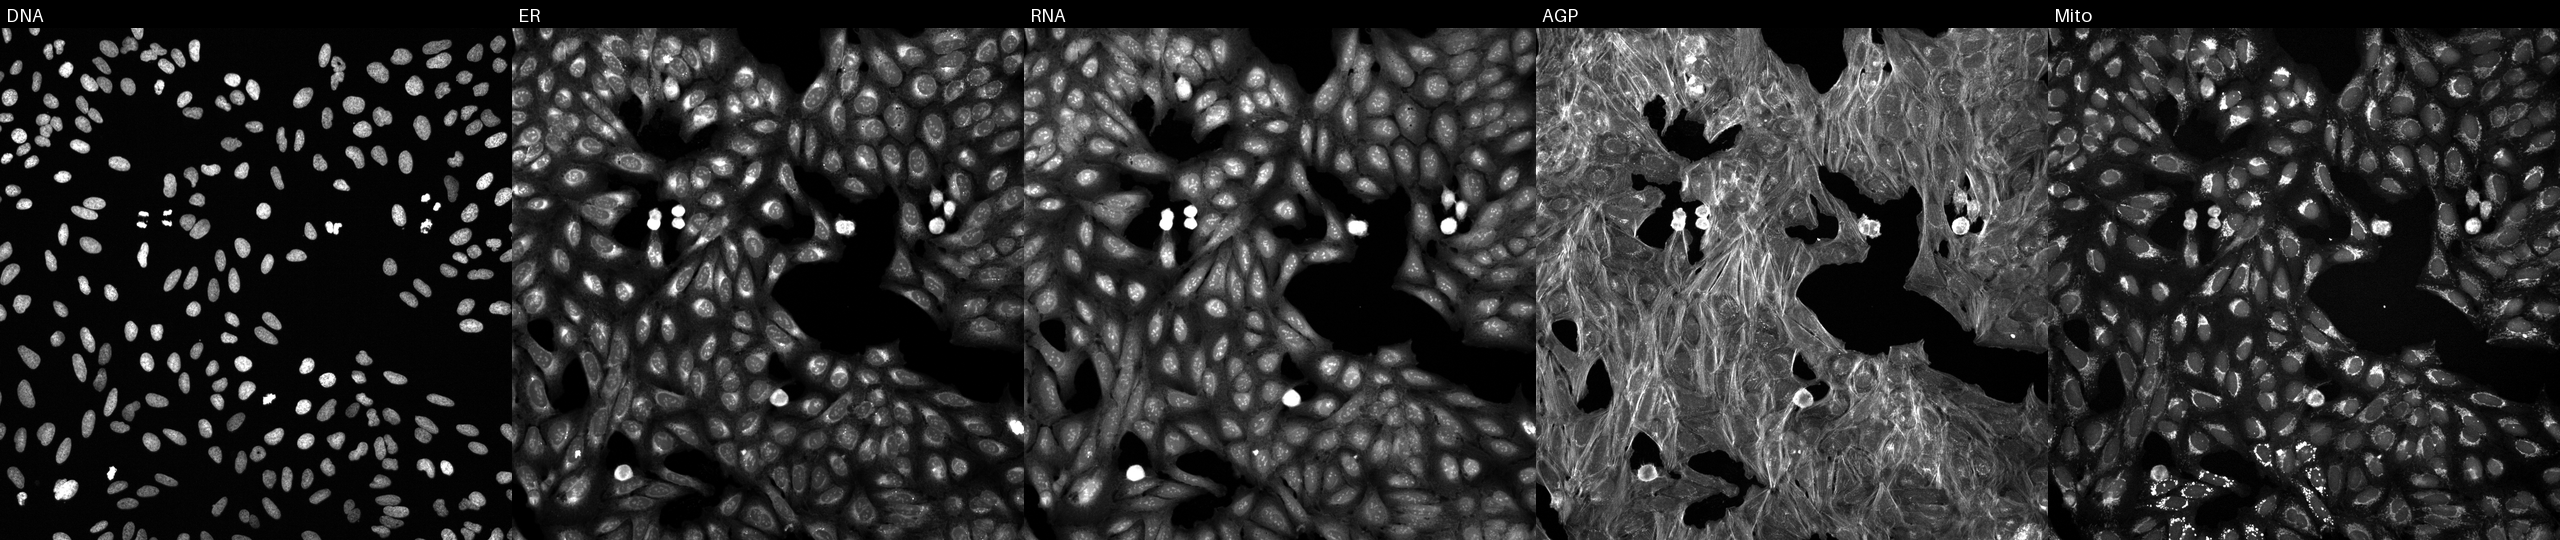
U2OS cells, Cell Painting assay, perturbed with a small-molecule compound (InChIKey SGRYPYWGNKJSDL-UHFFFAOYSA-N). Channels (left→right): DNA (nuclei); ER (endoplasmic reticulum); RNA (nucleoli and cytoplasmic RNA); AGP (actin cytoskeleton, Golgi, and plasma membrane); Mito (mitochondria). Each panel is percentile-stretched 16-bit fluorescence. Source 6, plate 110000293093, well I07.